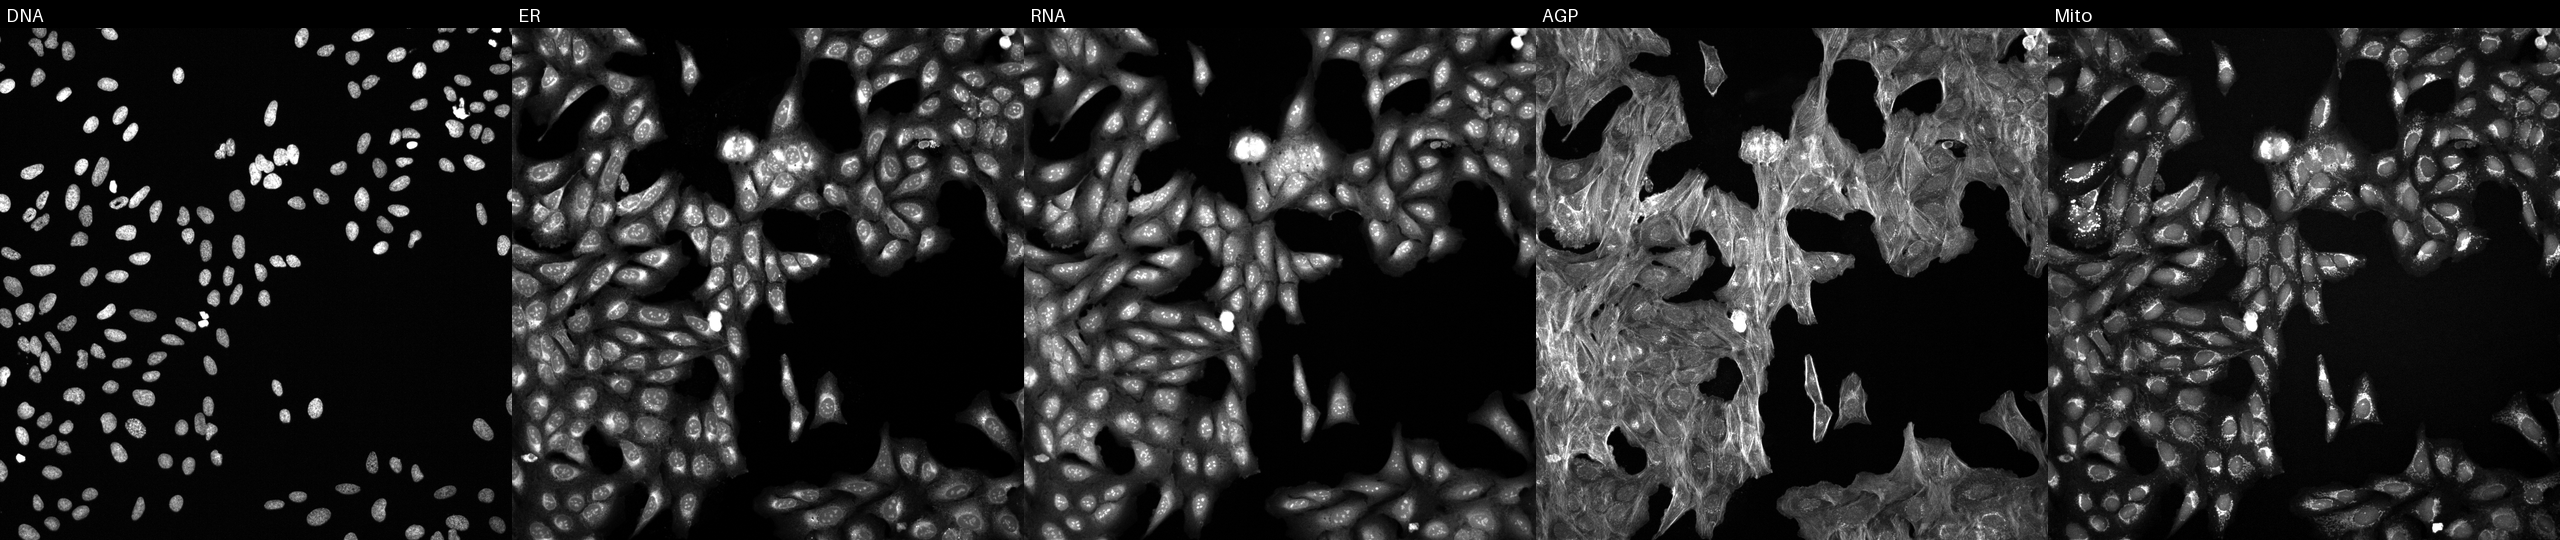
Five-channel Cell Painting image of U2OS cells treated with a small-molecule compound (InChIKey HKQYGTCOTHHOMP-UHFFFAOYSA-N). Panels show, left to right, Hoechst 33342, concanavalin A, SYTO 14, phalloidin and WGA, MitoTracker.